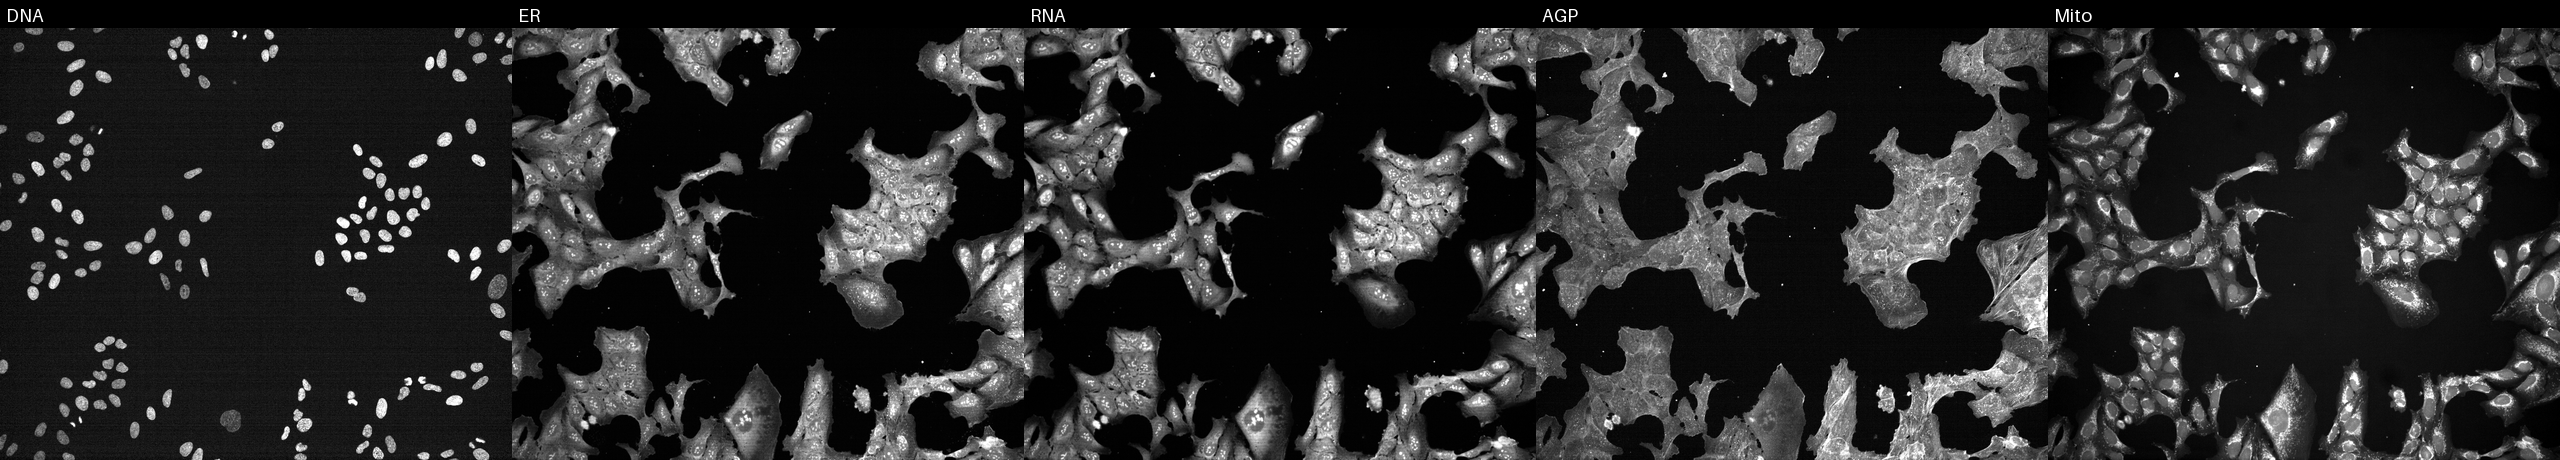
JUMP Cell Painting — TARGET2 plate. U2OS cells exposed to a small-molecule compound [SMILES: O=C(NCc1ccc2c(c1)OCO2)c1c(Cl)cccc1Cl]. The five panels, left to right, show DNA, ER, RNA, AGP, and Mito.